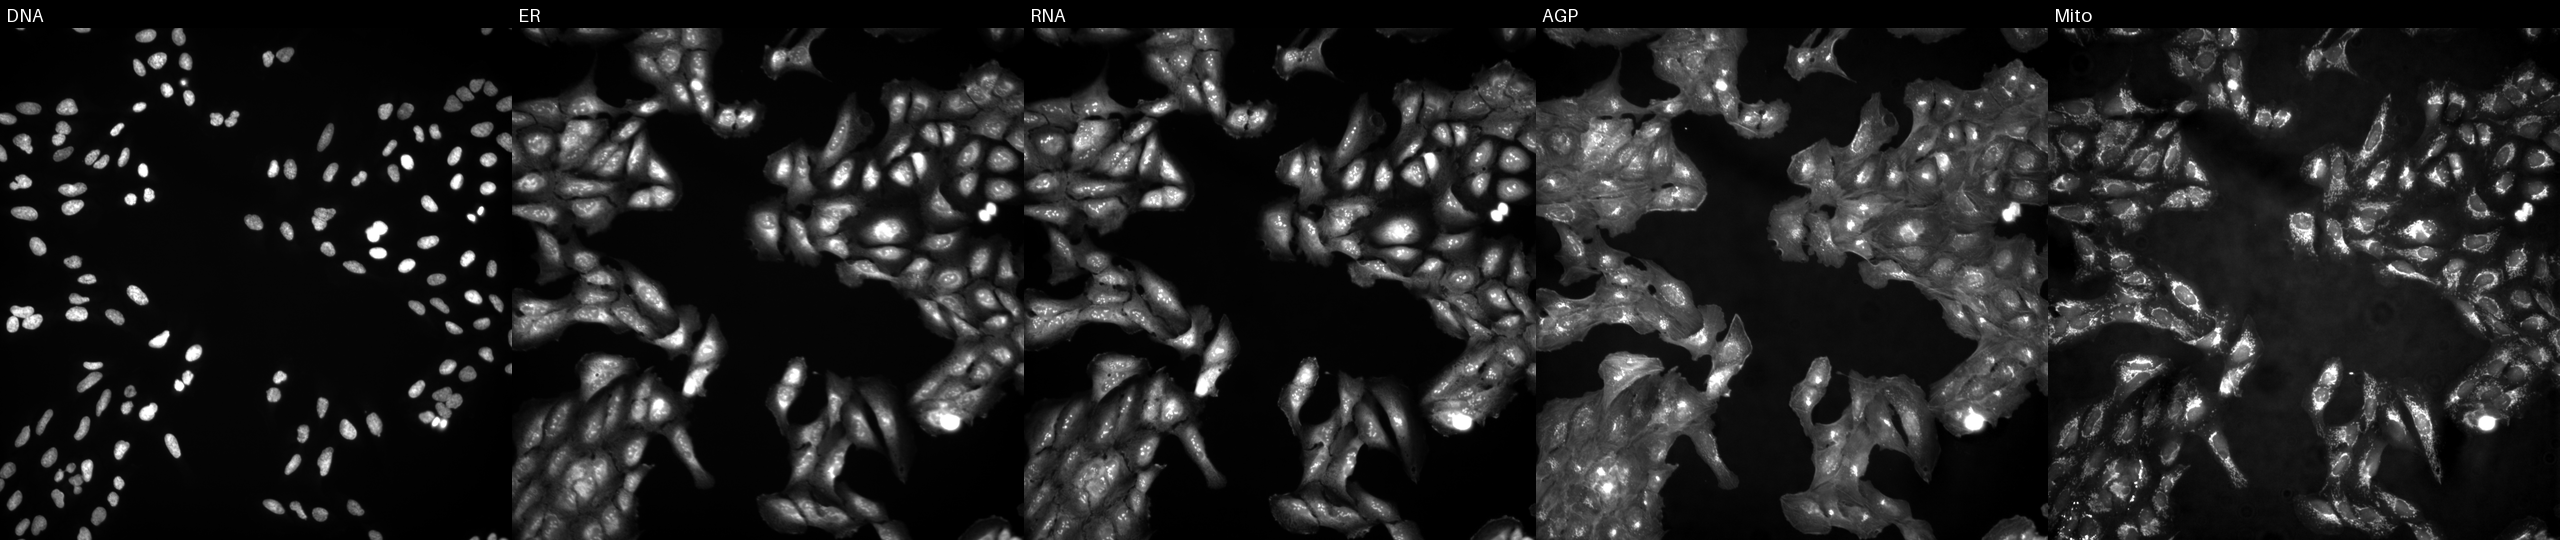
U2OS cells, Cell Painting assay, untreated (empty-well control) (JUMP id JCP2022_999999). From left to right: DNA, ER, RNA, AGP, and Mito. Each panel is percentile-stretched 16-bit fluorescence. Source 4, plate BR00123946, well M14.